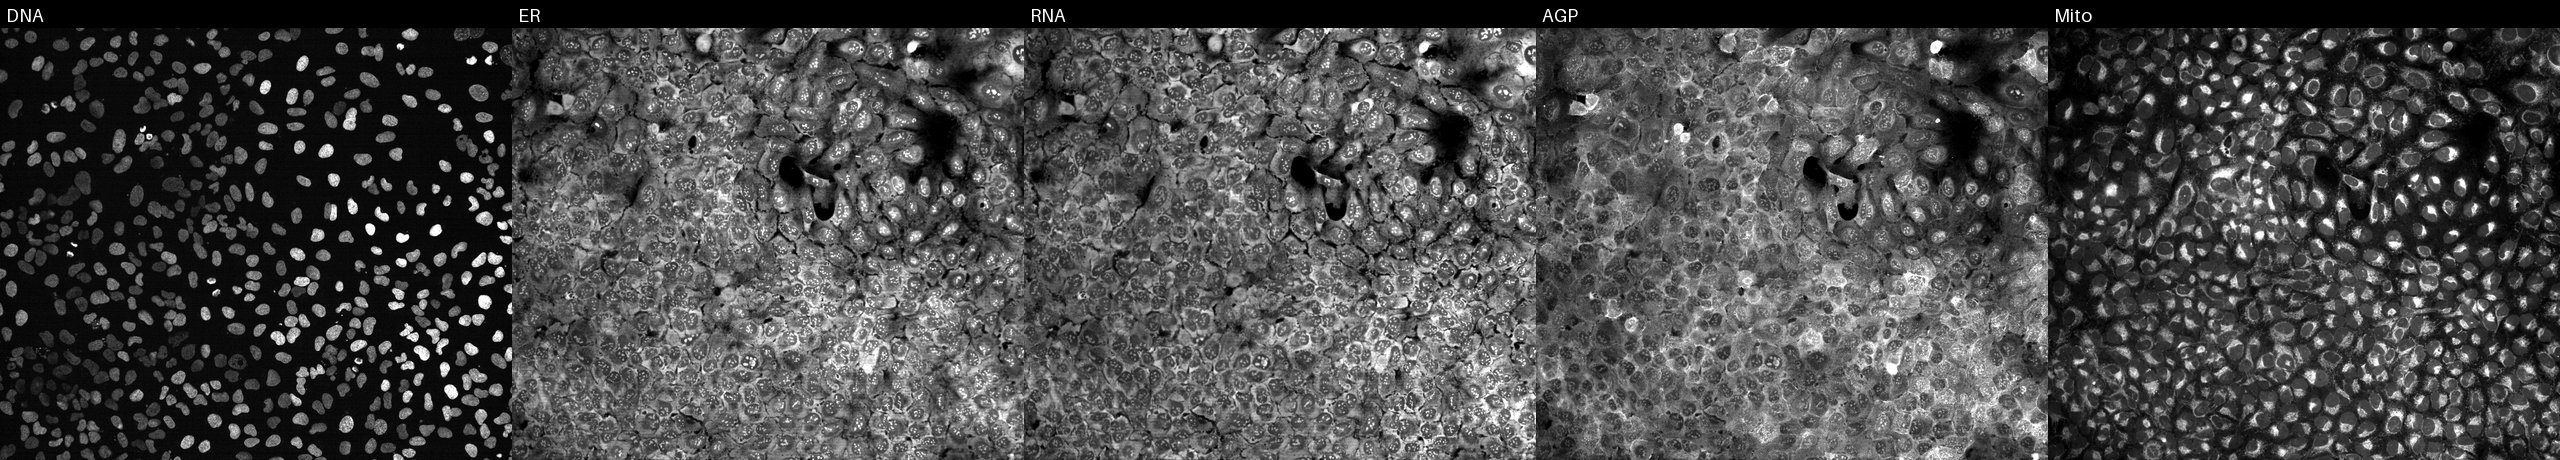
This image strip shows the five Cell Painting channels for a single field of U2OS cells CRISPR-edited to disrupt HSD17B1 (JUMP id JCP2022_803239). Panels show, left to right, DNA (nuclei); ER (endoplasmic reticulum); RNA (nucleoli and cytoplasmic RNA); AGP (actin cytoskeleton, Golgi, and plasma membrane); Mito (mitochondria). Source 13, plate CP-CC9-R4-03, well F05.